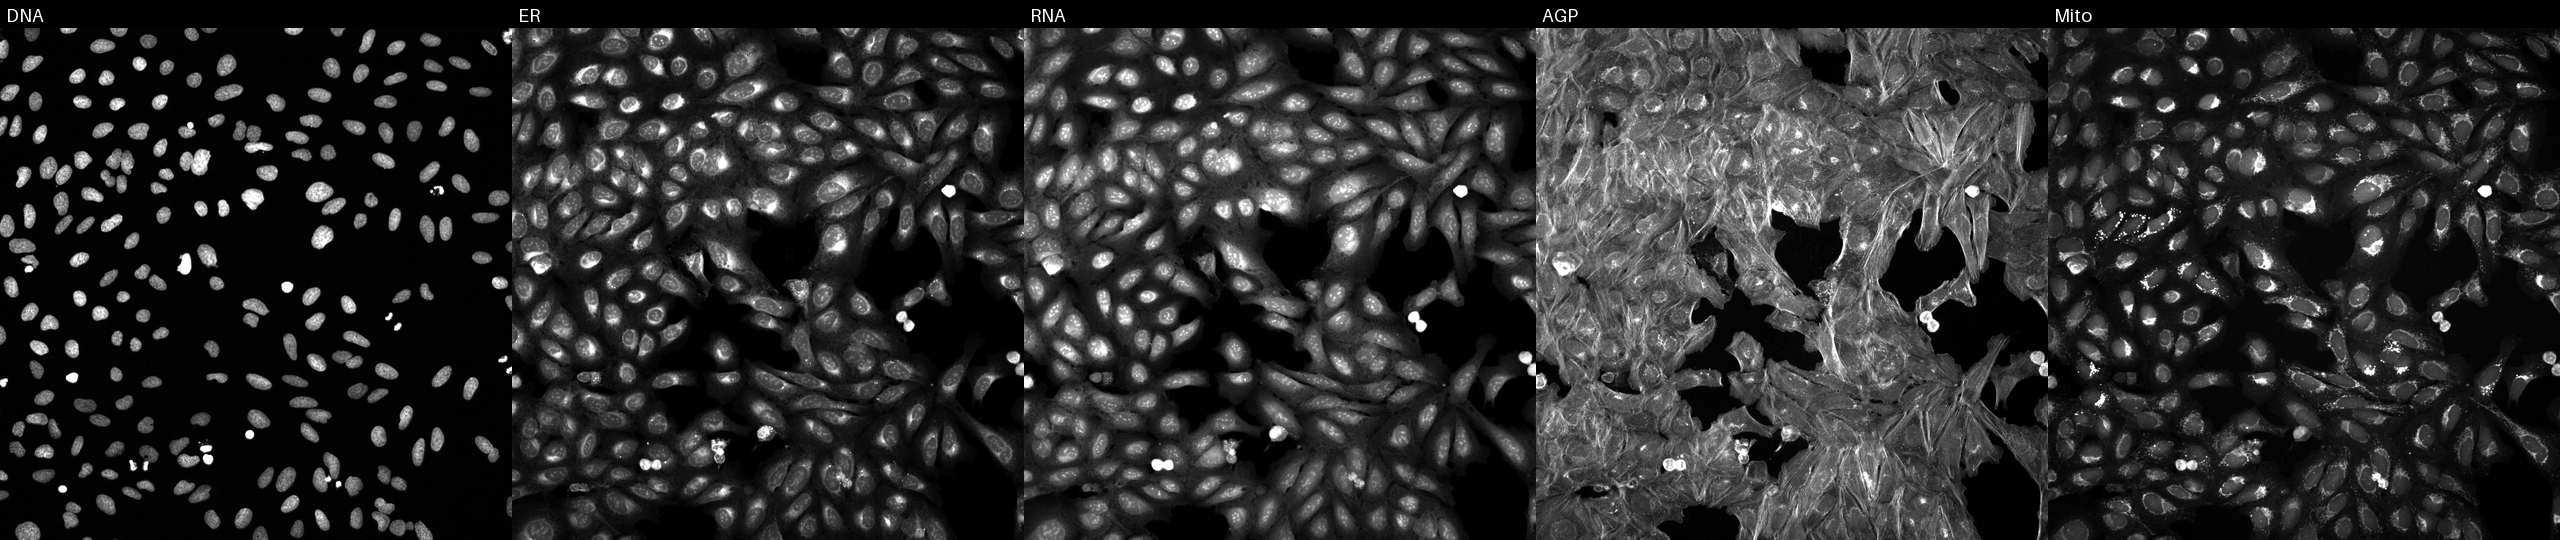
High-content fluorescence microscopy (Cell Painting). Cell line: U2OS. Perturbation: treated with a small-molecule compound. Channels (left→right): DNA (nuclei); ER (endoplasmic reticulum); RNA (nucleoli and cytoplasmic RNA); AGP (actin cytoskeleton, Golgi, and plasma membrane); Mito (mitochondria). Source 6, plate 110000294901, well I24.